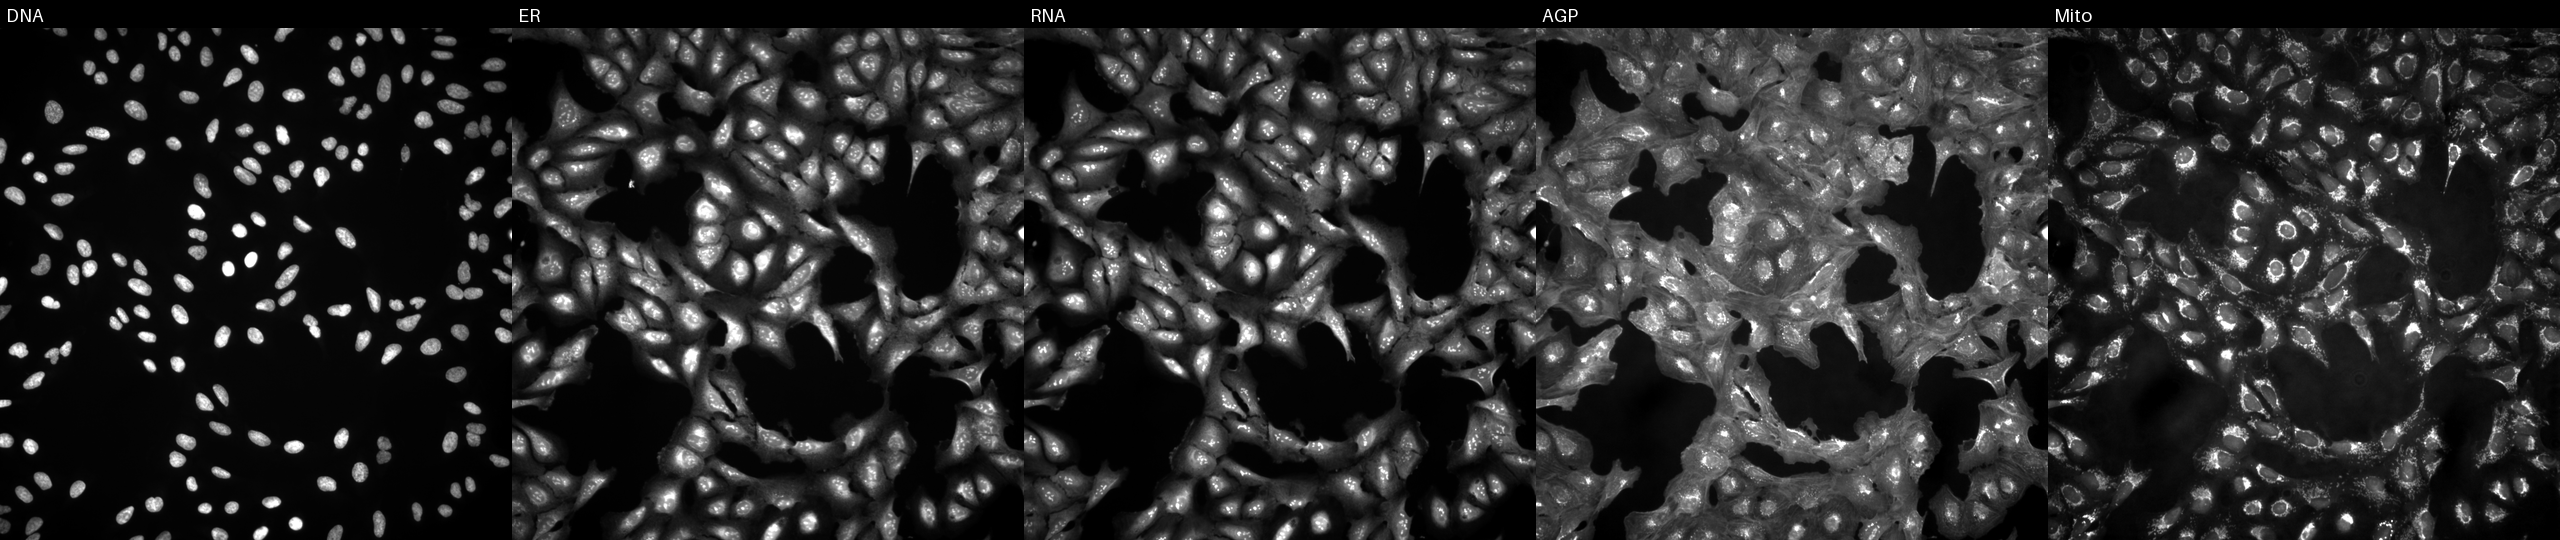
U2OS cells, Cell Painting assay, in an empty control well (no perturbation). From left to right: DNA (nuclei); ER (endoplasmic reticulum); RNA (nucleoli and cytoplasmic RNA); AGP (actin cytoskeleton, Golgi, and plasma membrane); Mito (mitochondria). Each panel is percentile-stretched 16-bit fluorescence. Source 4, plate BR00123946, well J09.